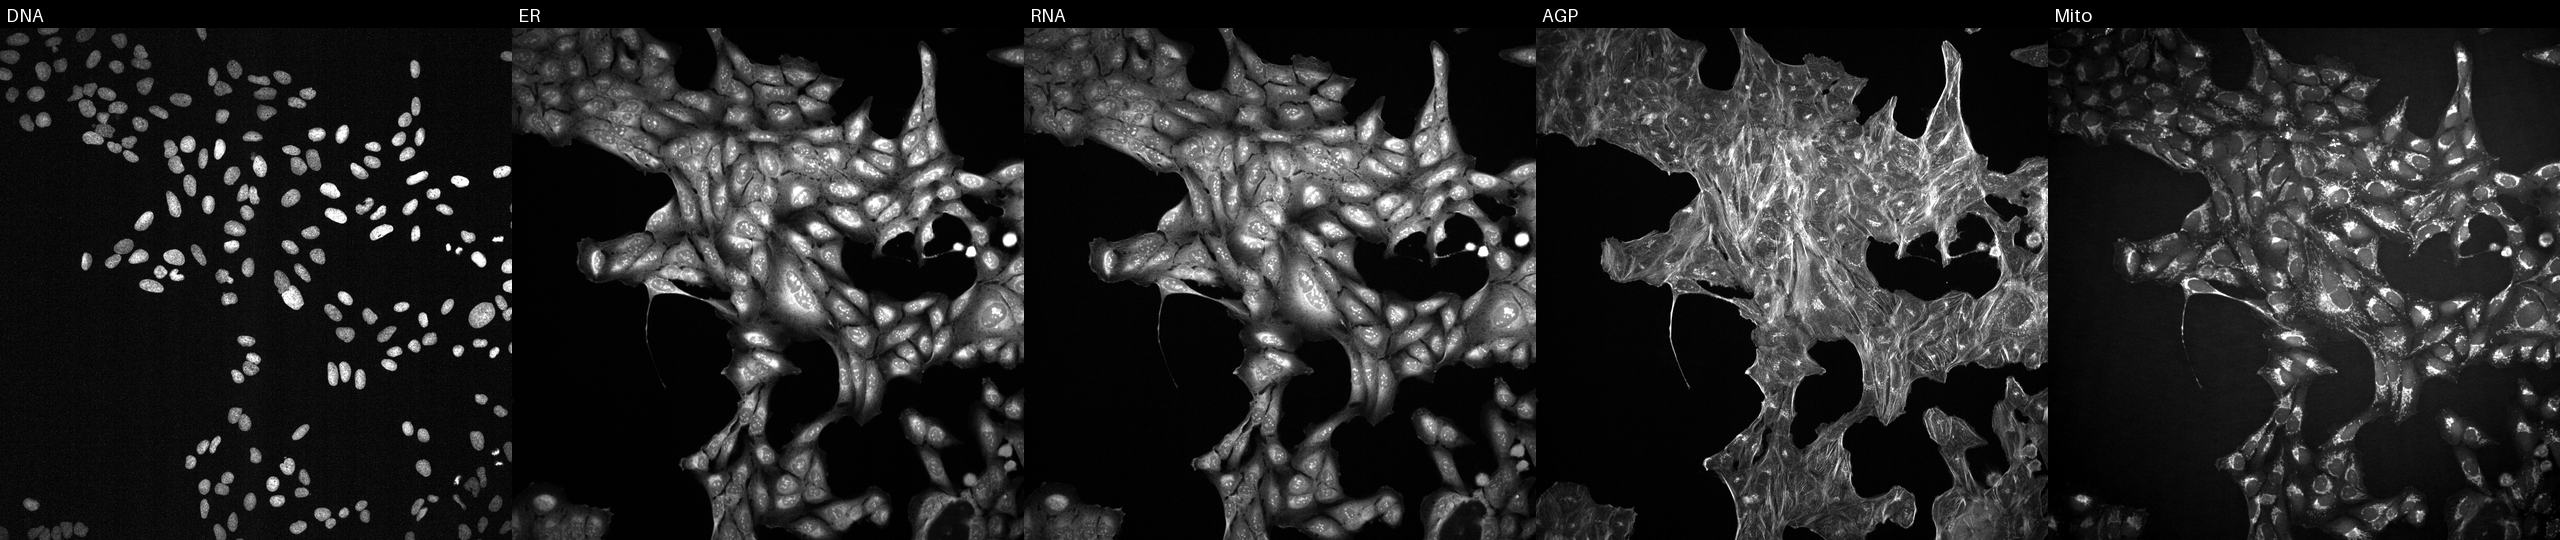
Five-channel Cell Painting image of U2OS cells exposed to a small-molecule compound (InChIKey BGVLELSCIHASRV-UHFFFAOYSA-N) (JUMP id JCP2022_006270). The five panels, left to right, show DNA, ER, RNA, AGP, and Mito. Source 2, plate 1053599503, well F12.